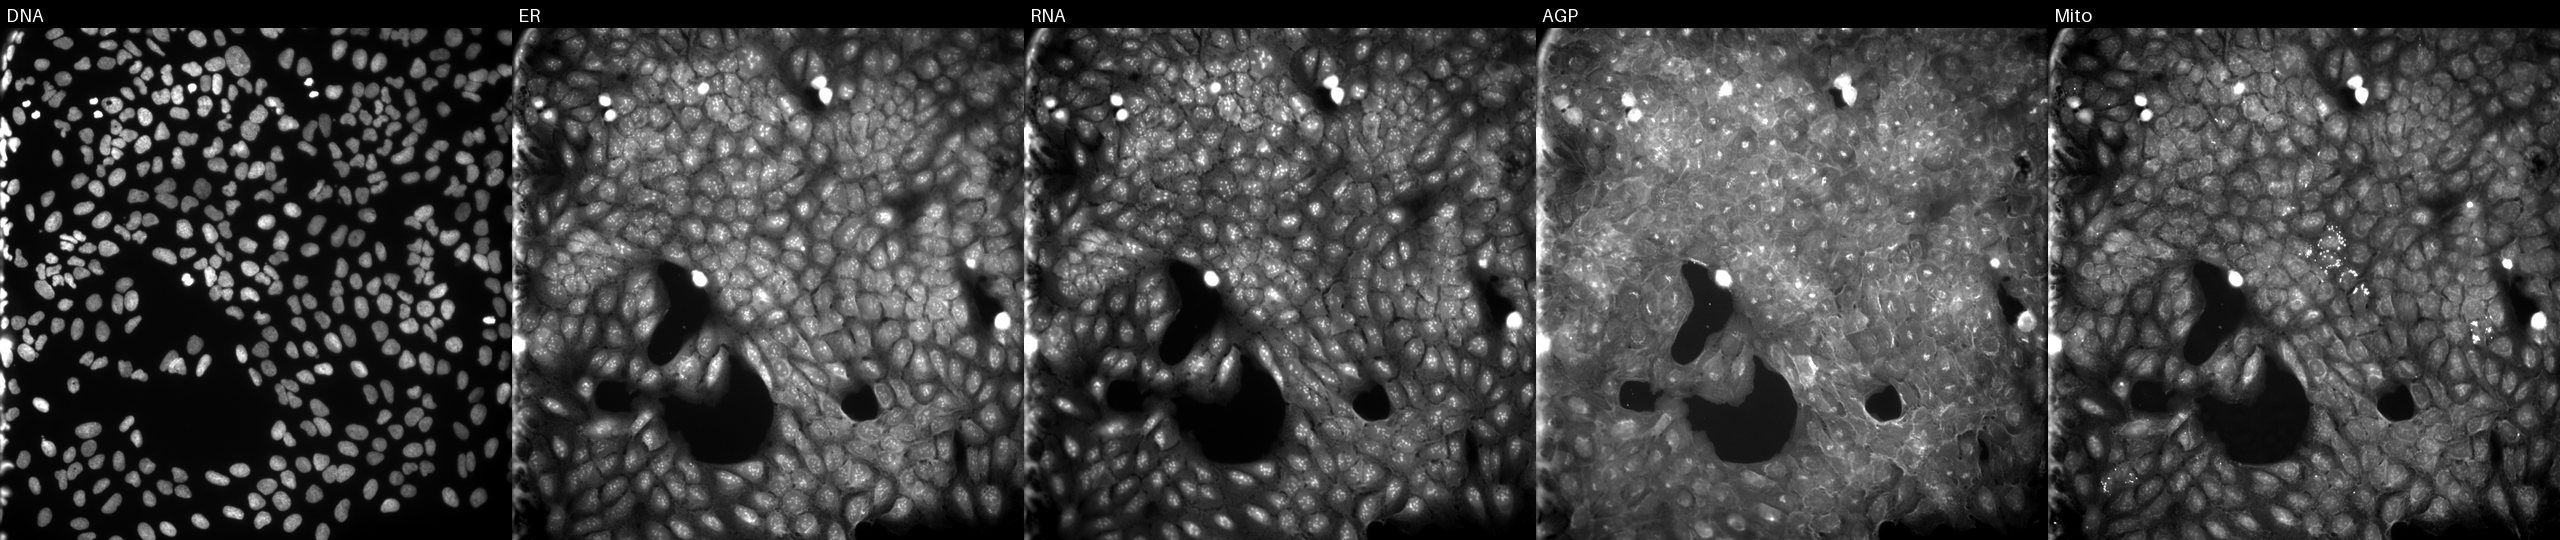
U2OS cells, Cell Painting assay, treated with a small-molecule compound (JUMP id JCP2022_076183). Panels show, left to right, Hoechst 33342, concanavalin A, SYTO 14, phalloidin and WGA, MitoTracker. Each panel is percentile-stretched 16-bit fluorescence. Source 9, plate GR00003382, well R13.